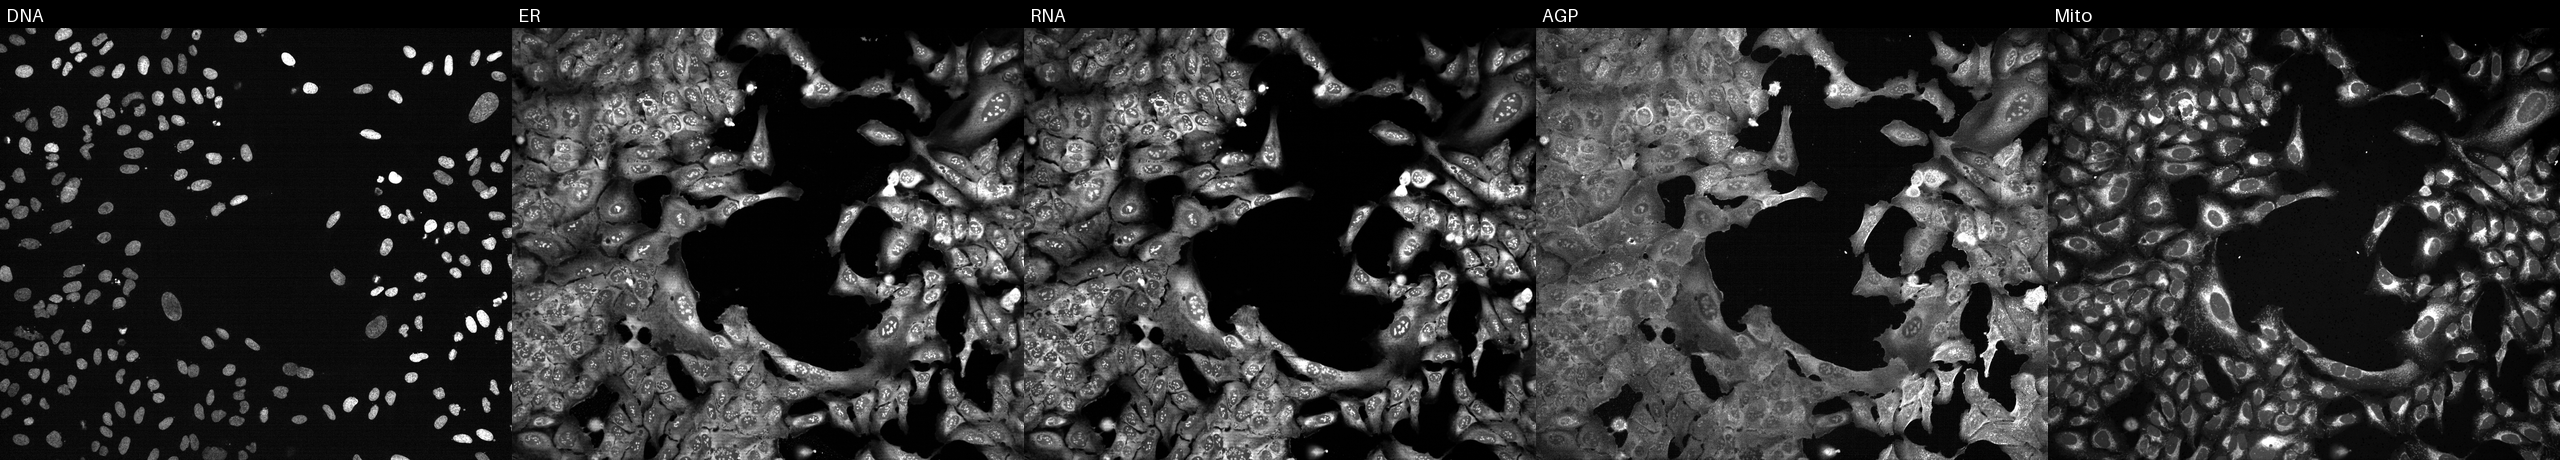
High-content fluorescence microscopy (Cell Painting). Cell line: U2OS. Perturbation: with GFRA3 knocked out by CRISPR. The five panels, left to right, show DNA, ER, RNA, AGP, and Mito.